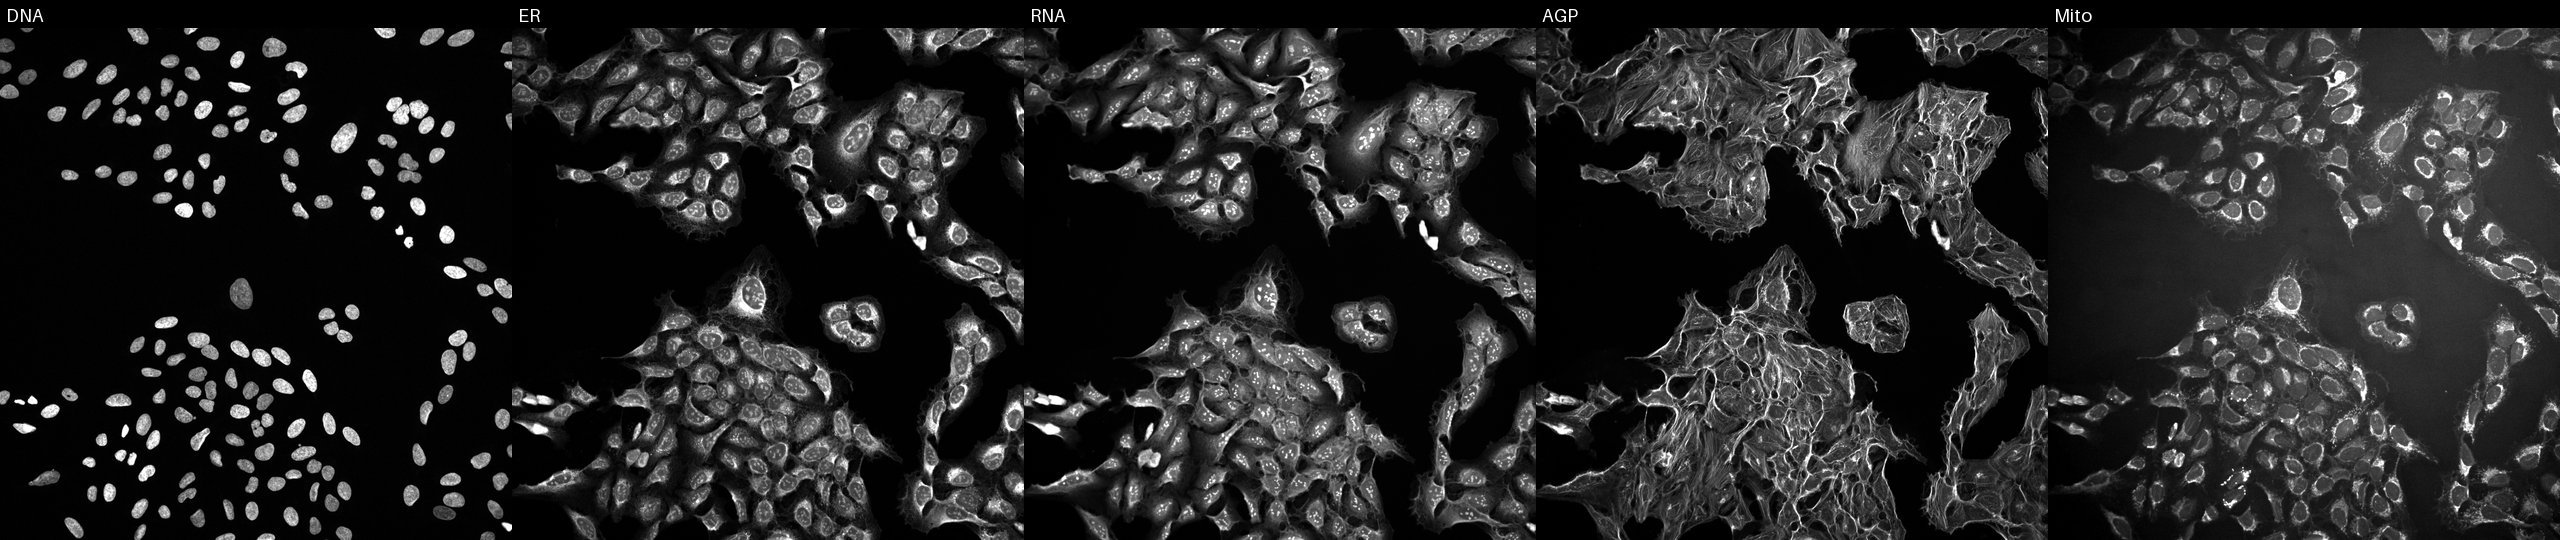
This image strip shows the five Cell Painting channels for a single field of U2OS cells treated with a small-molecule compound [SMILES: N#Cc1ccc(-c2ccc(S(=O)(=O)N=c3cccc(N)[nH]3)cc2)cc1]. Panels show, left to right, Hoechst 33342, concanavalin A, SYTO 14, phalloidin and WGA, MitoTracker.